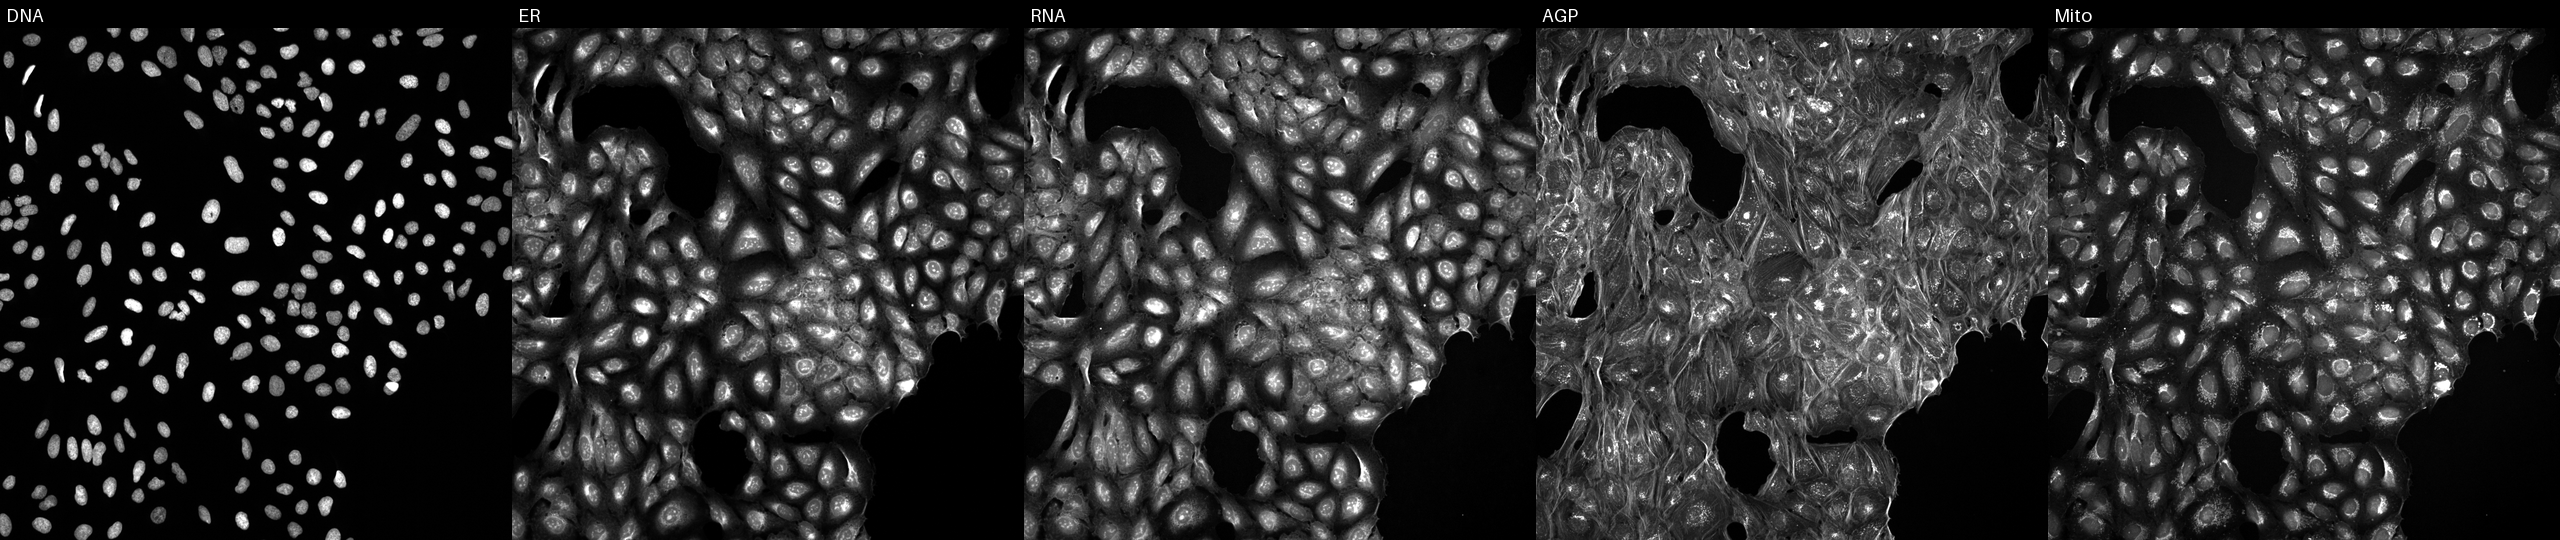
This image strip shows the five Cell Painting channels for a single field of U2OS cells exposed to a small-molecule compound. From left to right: DNA, ER, RNA, AGP, and Mito.